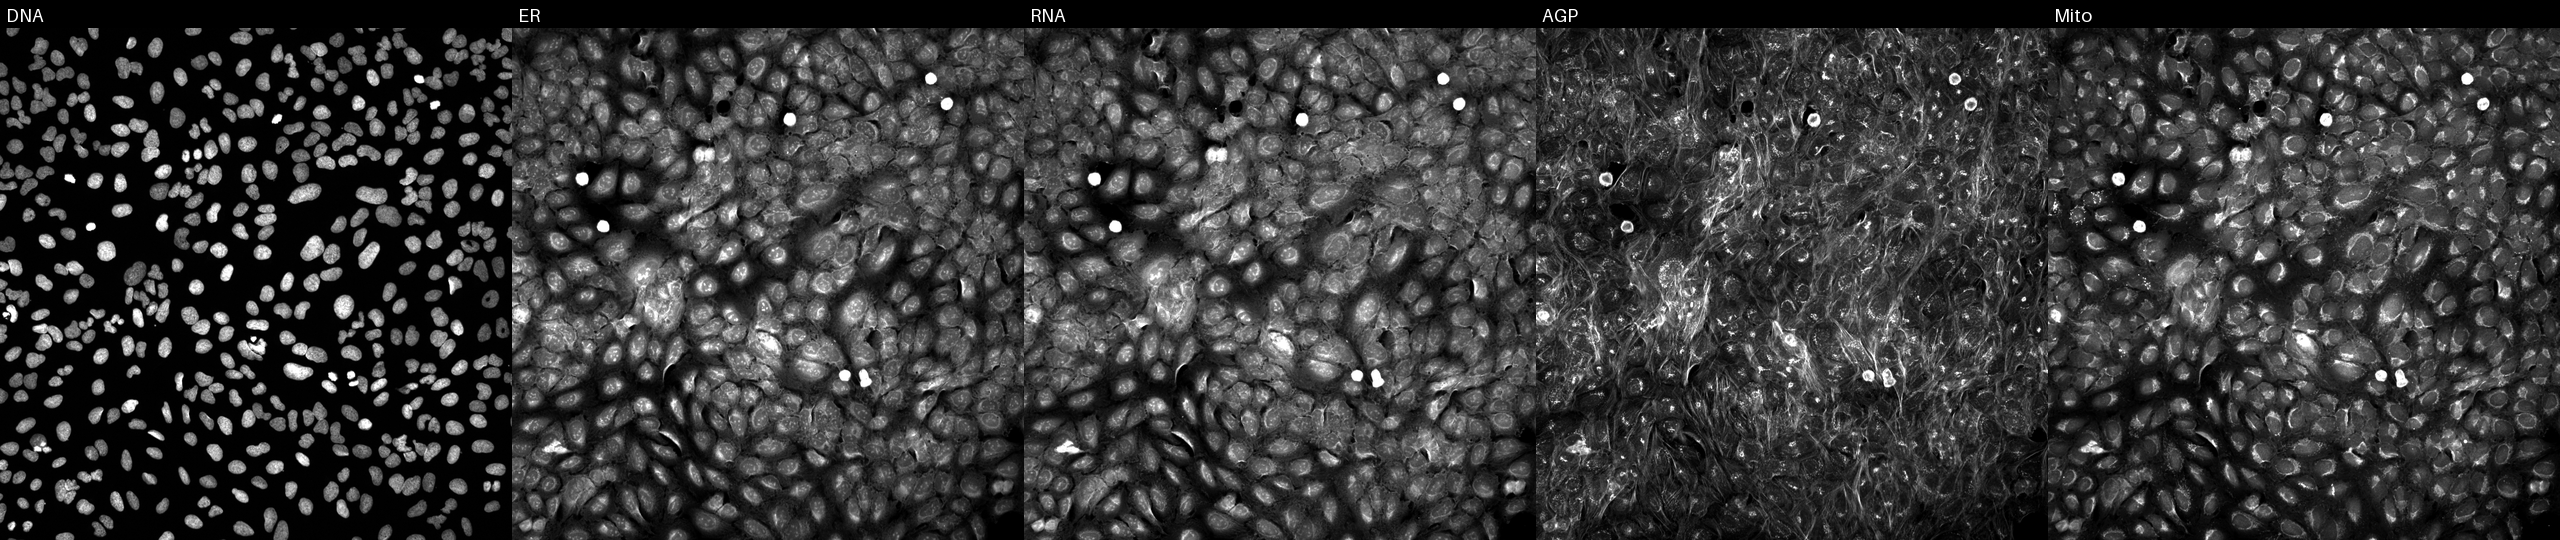
This image strip shows the five Cell Painting channels for a single field of U2OS cells exposed to a small-molecule compound. The five panels, left to right, show Hoechst 33342, concanavalin A, SYTO 14, phalloidin and WGA, MitoTracker.